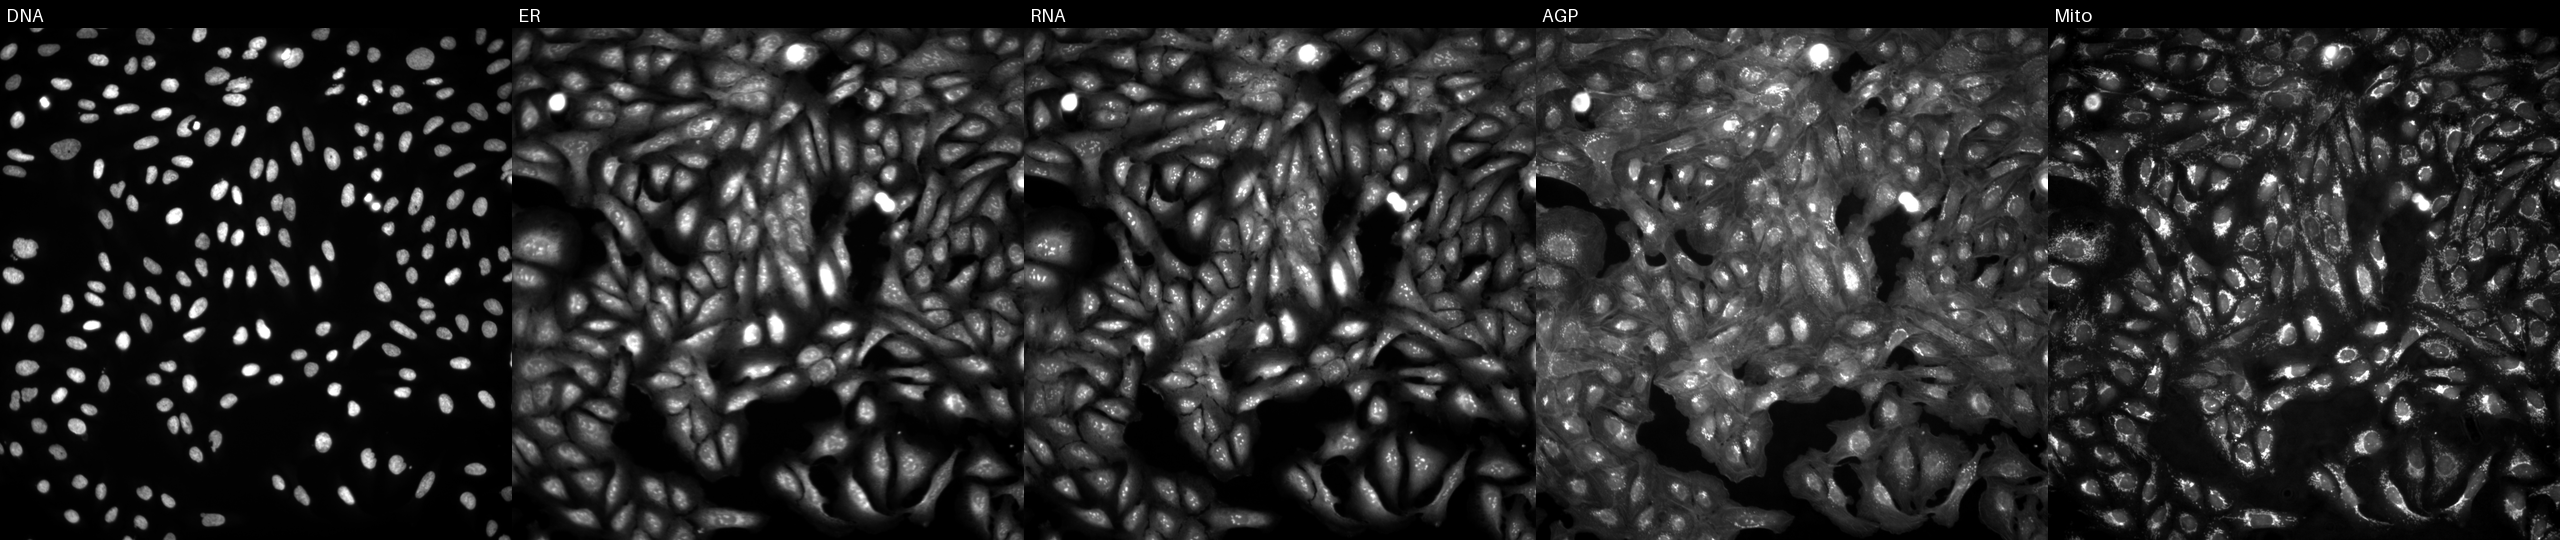
U2OS cells, Cell Painting assay, untreated (empty-well control) (JUMP id JCP2022_999999). Channels (left→right): Hoechst 33342, concanavalin A, SYTO 14, phalloidin and WGA, MitoTracker. Each panel is percentile-stretched 16-bit fluorescence. Source 4, plate BR00124793, well A03.